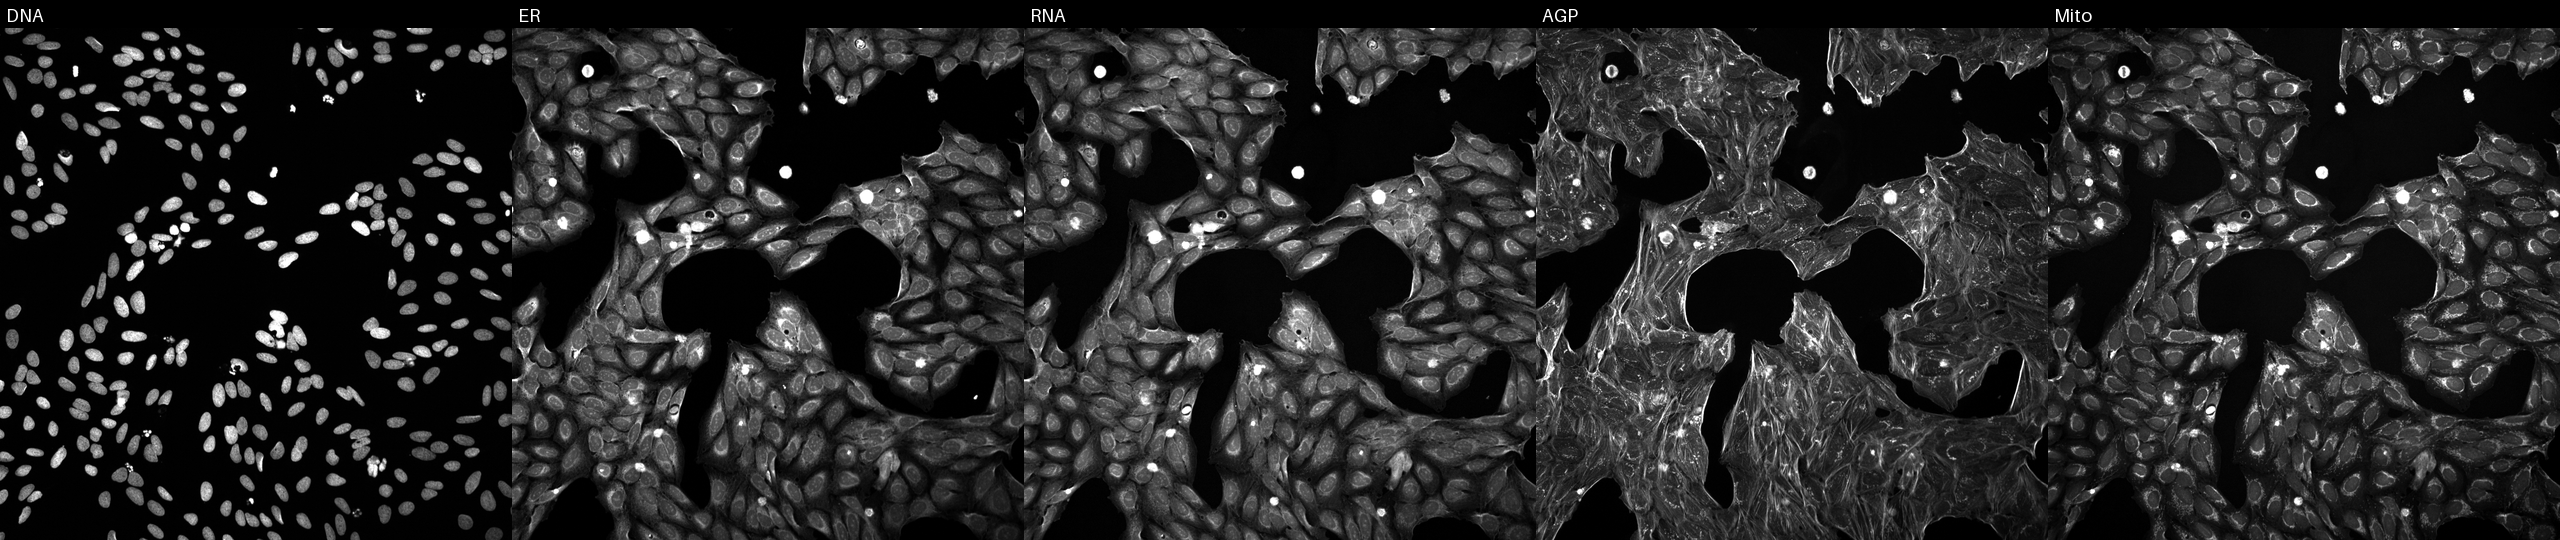
From left to right: Hoechst 33342, concanavalin A, SYTO 14, phalloidin and WGA, MitoTracker. U2OS osteosarcoma cells exposed to a small-molecule compound (JUMP id JCP2022_047545). Cell Painting assay, JUMP-CP dataset.